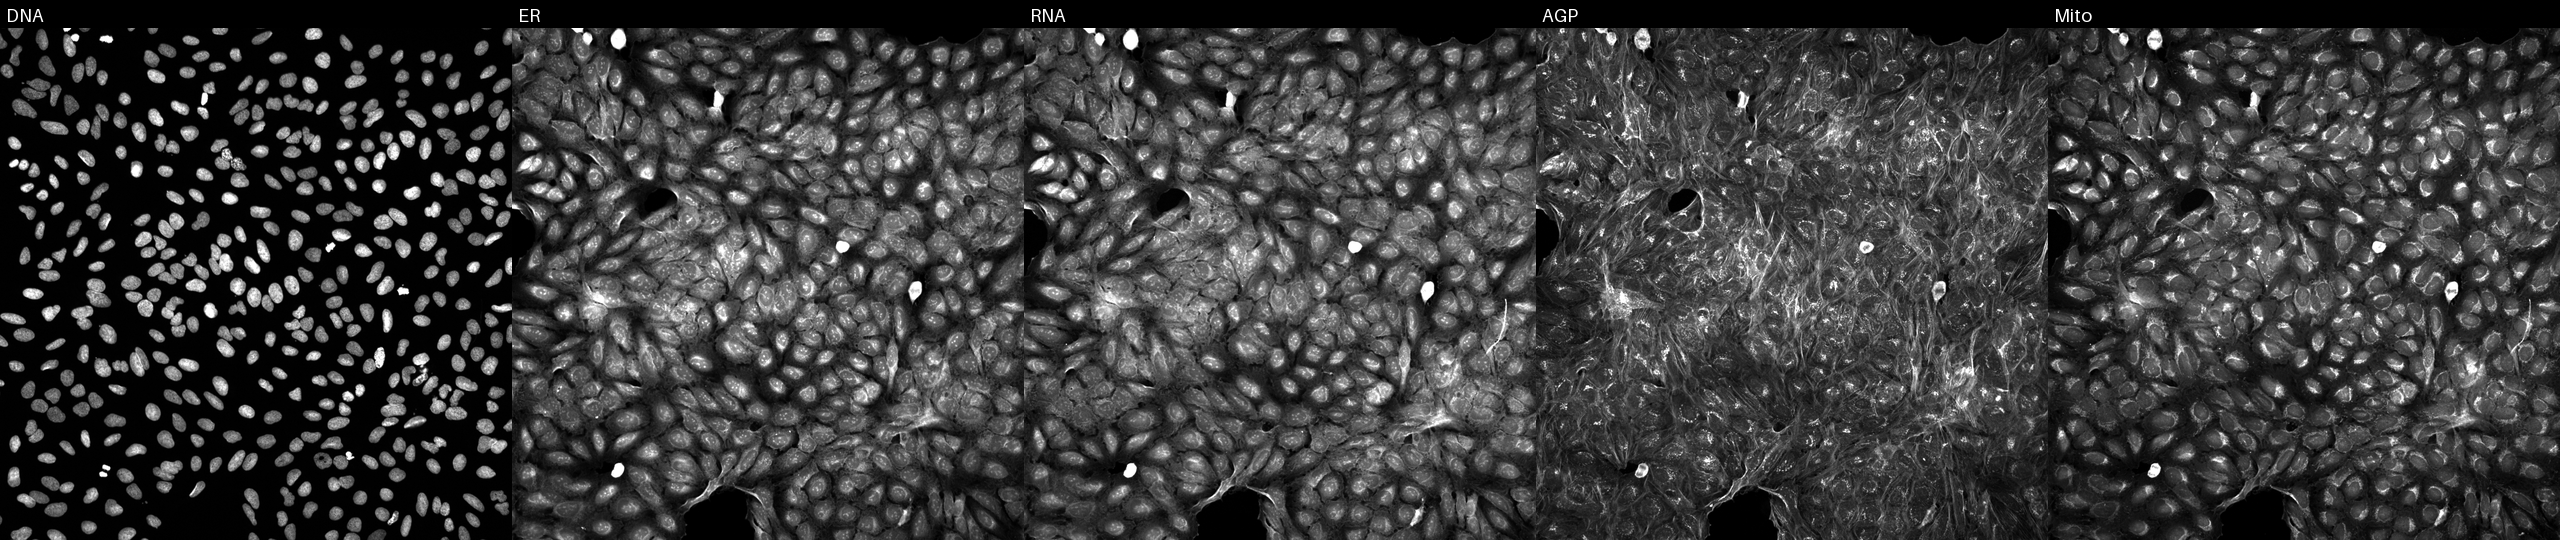
Five-channel Cell Painting image of U2OS cells exposed to a small-molecule compound (InChIKey PELBLWYGEMLKFS-UHFFFAOYSA-N). Channels (left→right): DNA, ER, RNA, AGP, and Mito.